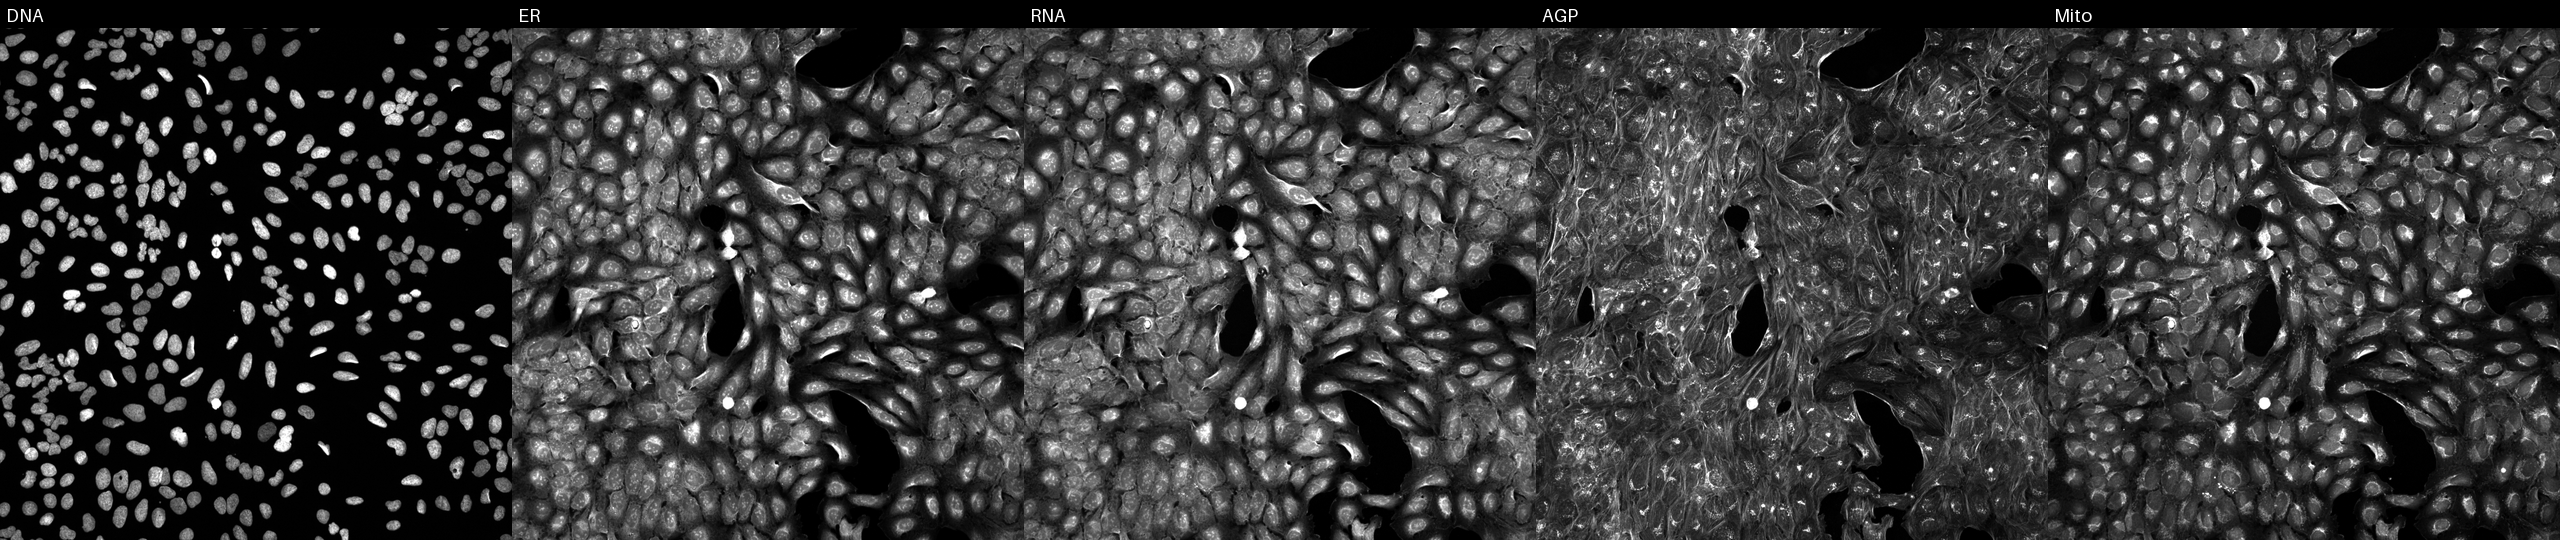
JUMP Cell Painting — COMPOUND plate. U2OS cells treated with a small-molecule compound (InChIKey NJUMZEGFZKOAHI-UHFFFAOYSA-N) [SMILES: Cc1ccc(CC2CCCN(CCC(=O)NC(N)=O)C2)cc1] (JUMP id JCP2022_059464). The five panels, left to right, show DNA (nuclei); ER (endoplasmic reticulum); RNA (nucleoli and cytoplasmic RNA); AGP (actin cytoskeleton, Golgi, and plasma membrane); Mito (mitochondria). Source 5, plate APTJUM106, well M14.